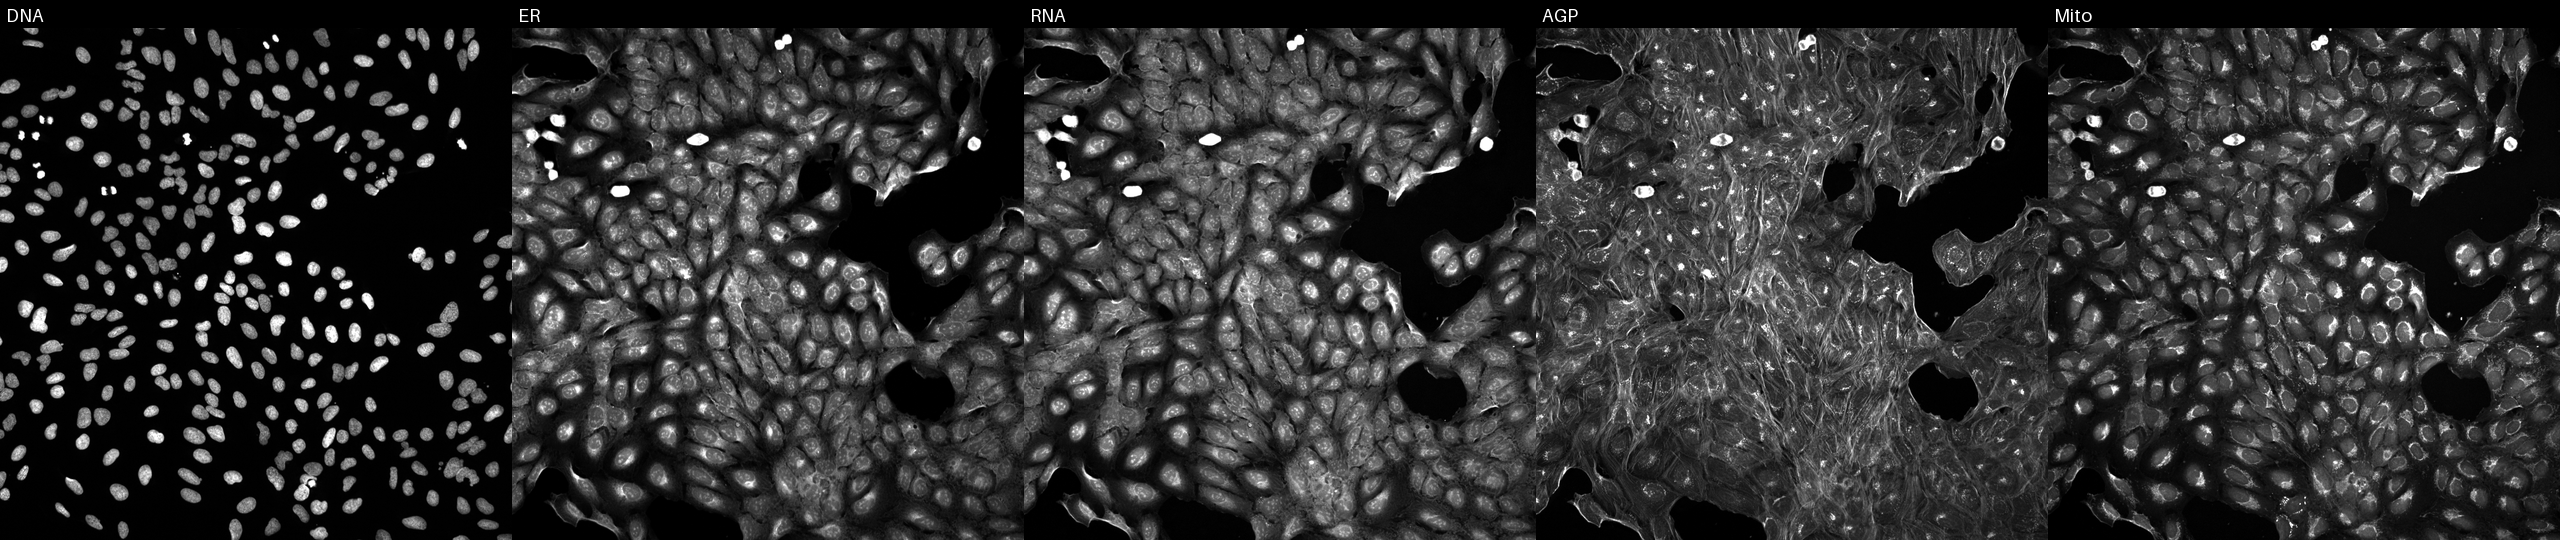
Five-channel Cell Painting image of U2OS cells exposed to DMSO alone as a negative control (JUMP id JCP2022_033924). Panels show, left to right, Hoechst 33342, concanavalin A, SYTO 14, phalloidin and WGA, MitoTracker. Source 5, plate ACPJUM032, well K14.